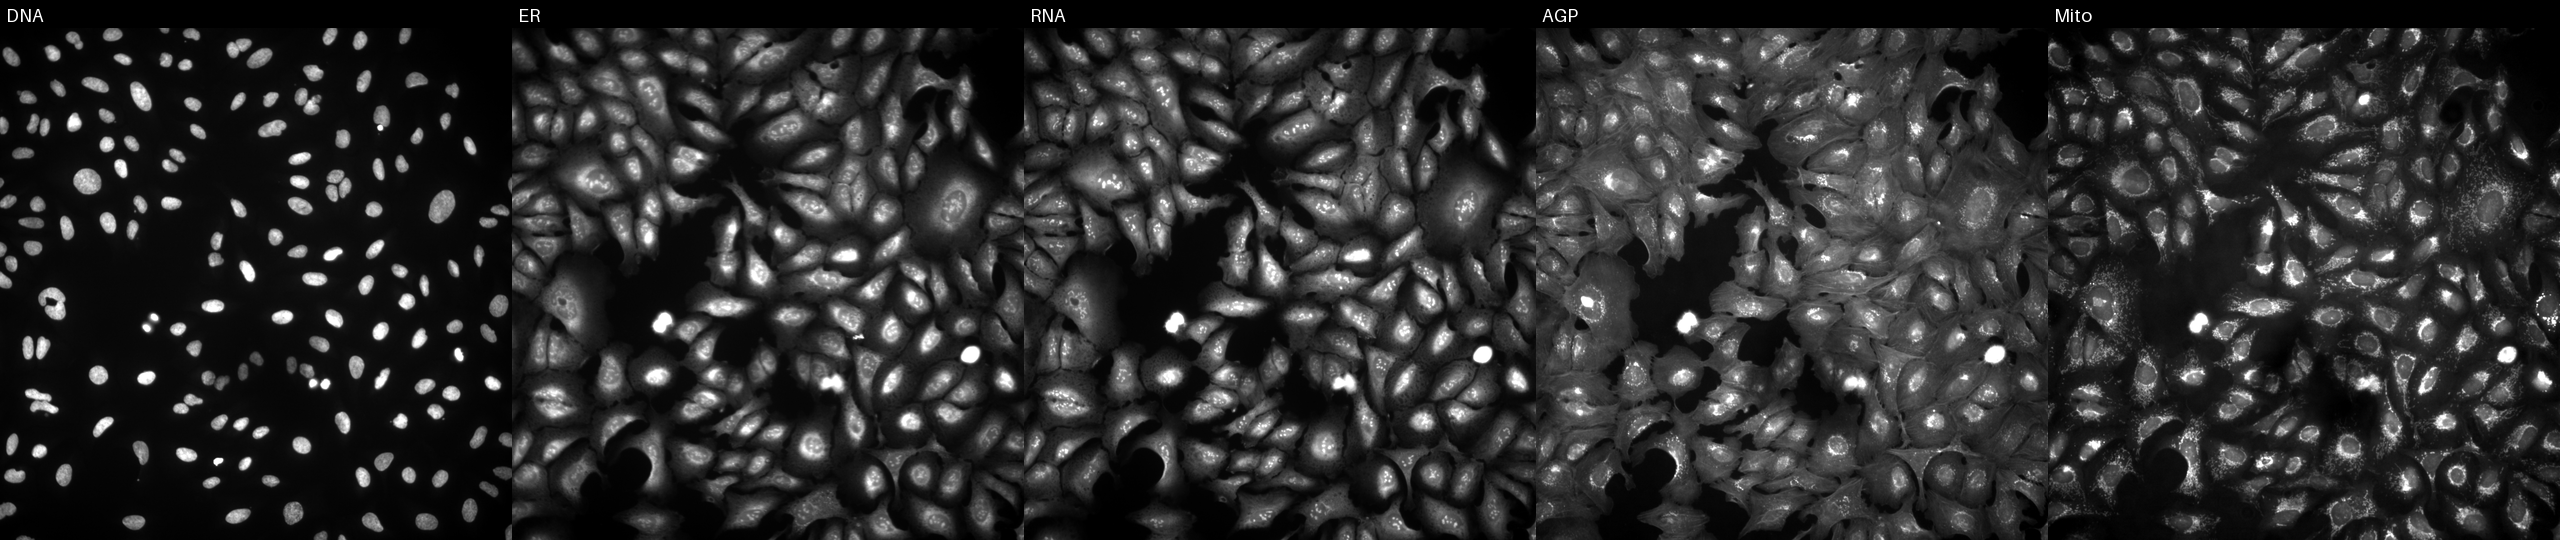
U2OS cells, Cell Painting assay, with DCAF15 overexpressed (ORF). Channels (left→right): DNA, ER, RNA, AGP, and Mito. Each panel is percentile-stretched 16-bit fluorescence. Source 4, plate BR00124790, well B04.